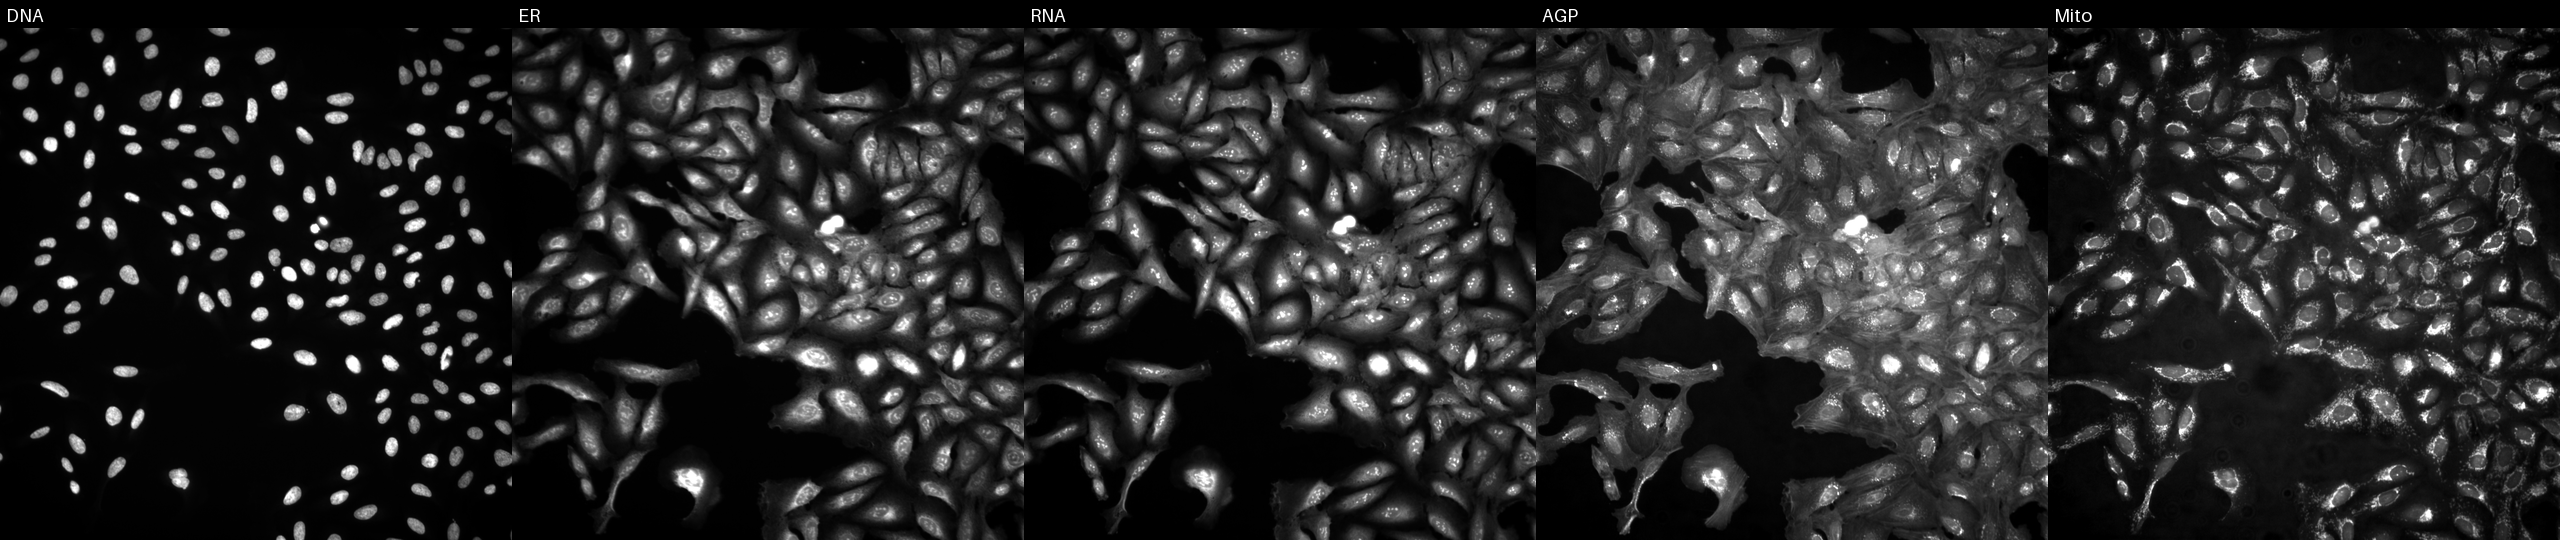
Channels (left→right): Hoechst 33342, concanavalin A, SYTO 14, phalloidin and WGA, MitoTracker. U2OS osteosarcoma cells in an empty control well (no perturbation) (JUMP id JCP2022_999999). Cell Painting assay, JUMP-CP dataset. Source 4, plate BR00124793, well L02.